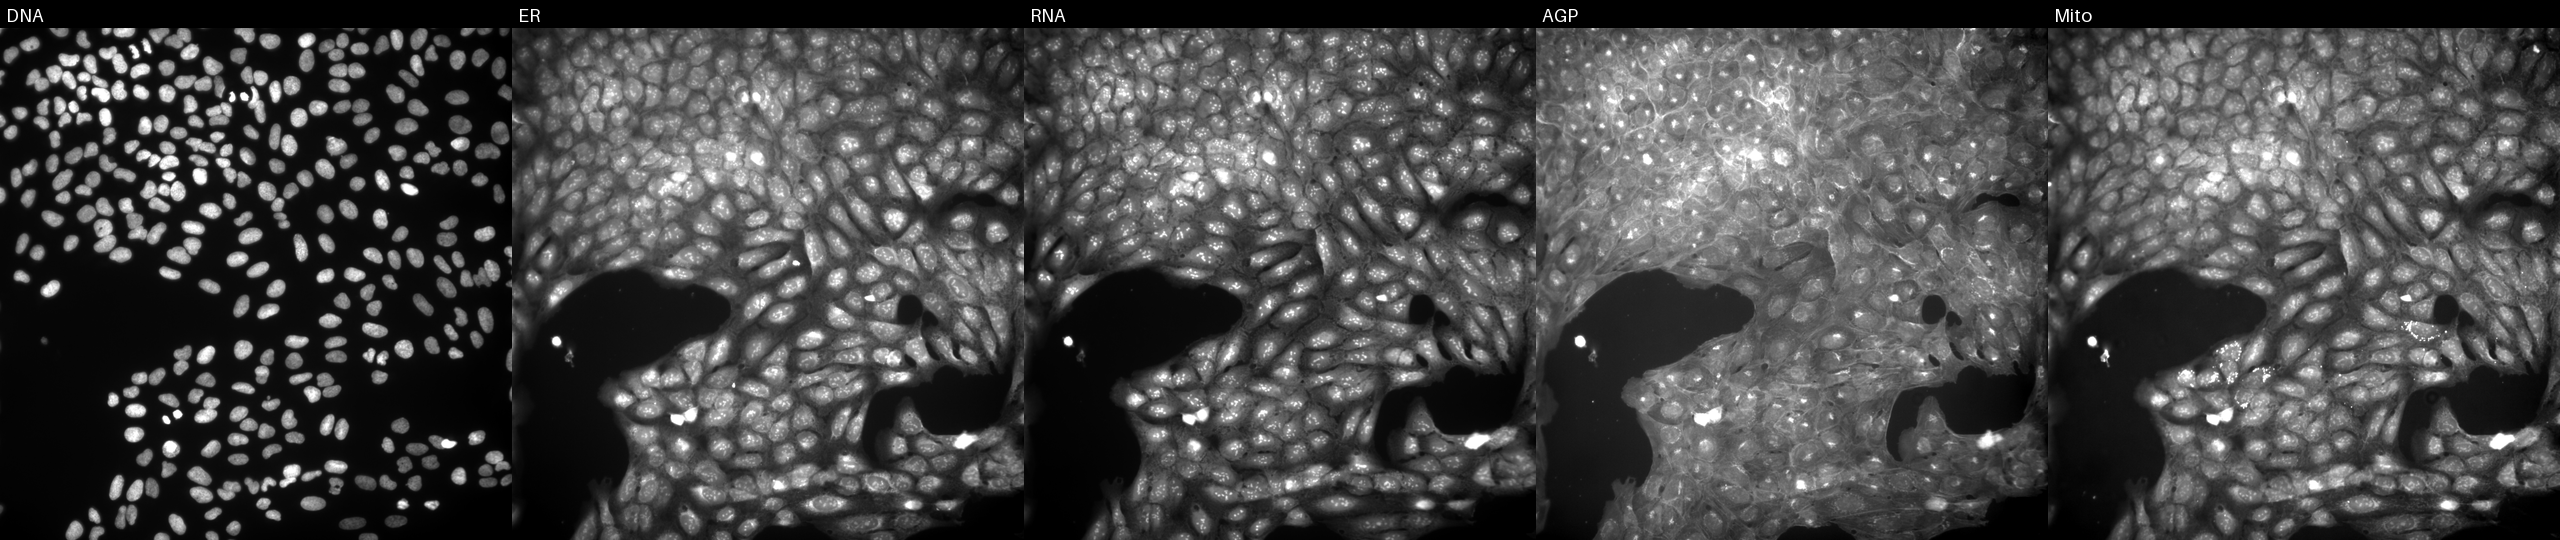
This image strip shows the five Cell Painting channels for a single field of U2OS cells treated with a small-molecule compound (InChIKey ICEYEDNGFRDFOR-UHFFFAOYSA-N). From left to right: DNA, ER, RNA, AGP, and Mito.